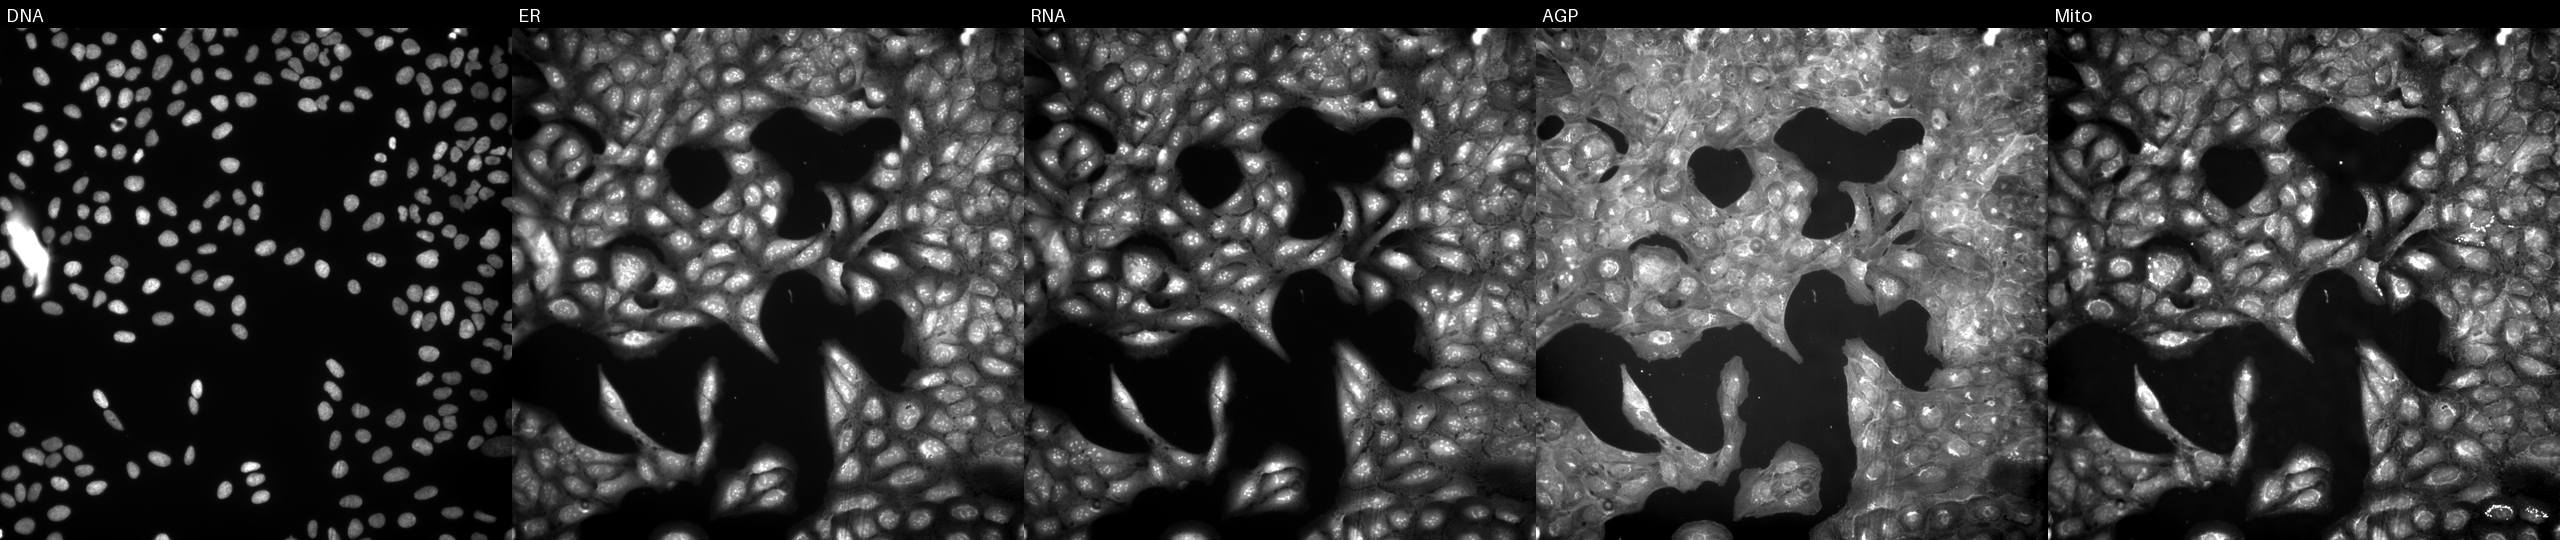
U2OS cells, Cell Painting assay, perturbed with a small-molecule compound (InChIKey IRNQSLIGLFWJGP-UHFFFAOYSA-N) (JUMP id JCP2022_036956). Channels (left→right): DNA, ER, RNA, AGP, and Mito. Each panel is percentile-stretched 16-bit fluorescence.